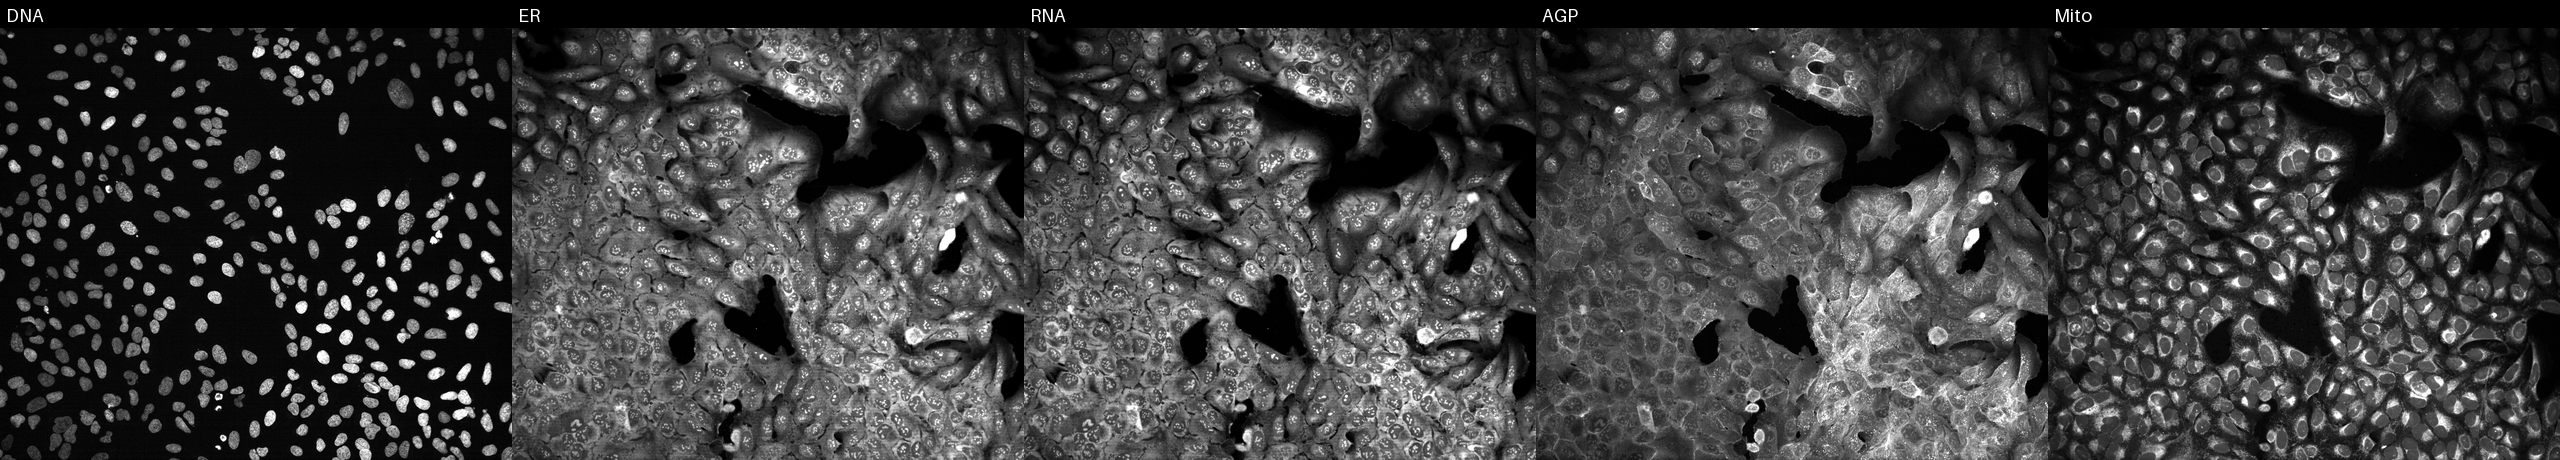
U2OS cells, Cell Painting assay, with TMPRSS9 knocked out by CRISPR. Channels (left→right): Hoechst 33342, concanavalin A, SYTO 14, phalloidin and WGA, MitoTracker. Each panel is percentile-stretched 16-bit fluorescence.